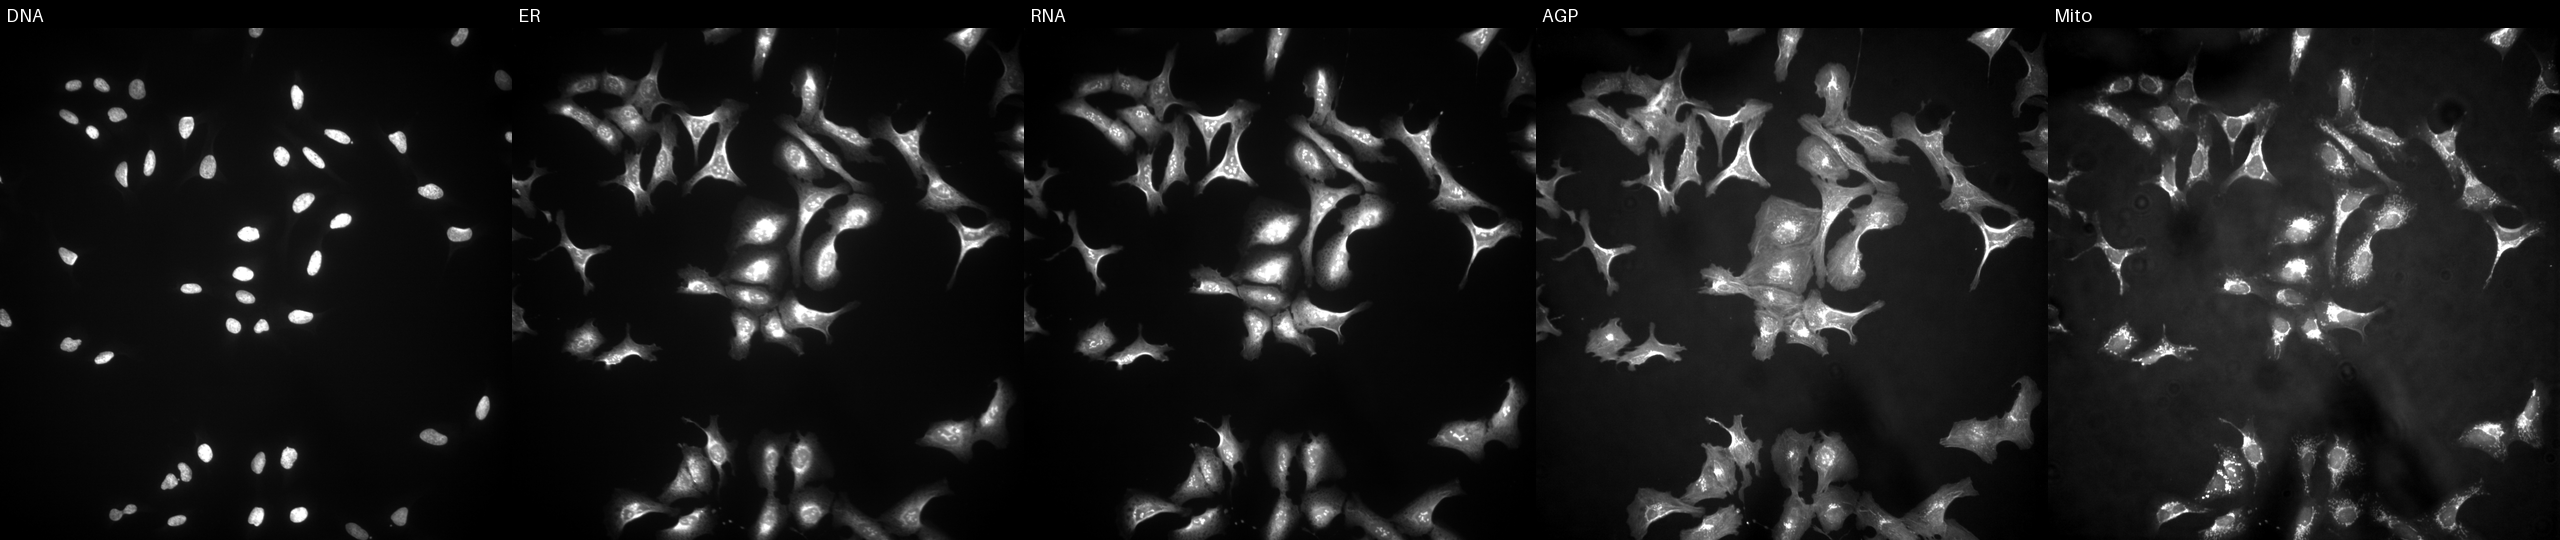
From left to right: DNA, ER, RNA, AGP, and Mito. U2OS osteosarcoma cells overexpressing SLC9A6 via ORF transduction (JUMP id JCP2022_907122). Cell Painting assay, JUMP-CP dataset.